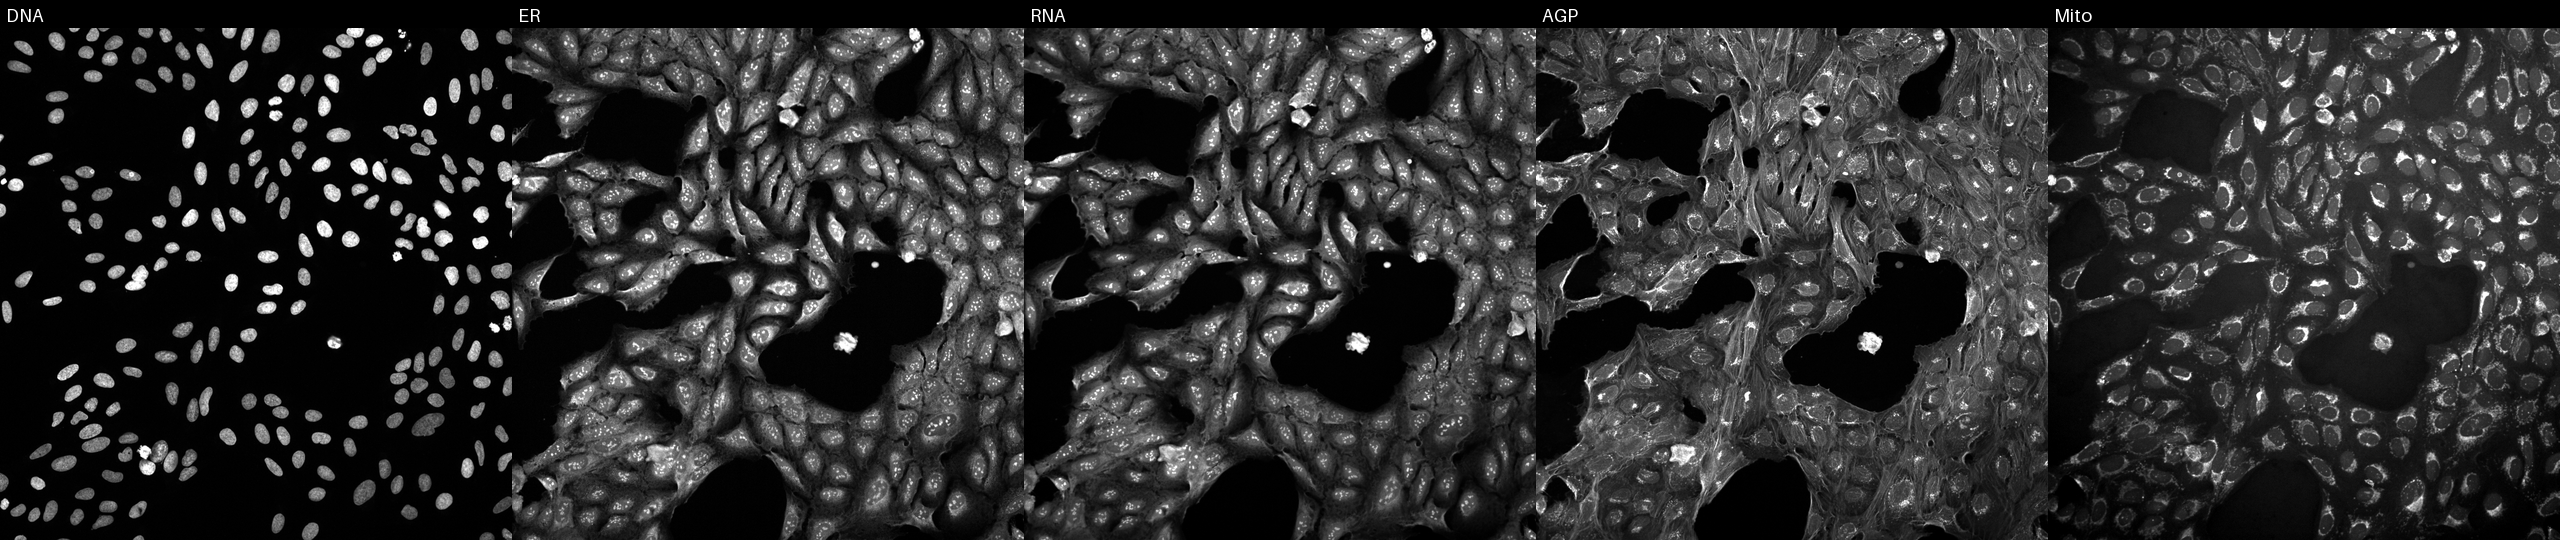
From left to right: DNA, ER, RNA, AGP, and Mito. U2OS osteosarcoma cells exposed to a small-molecule compound (InChIKey GTKFRQAPGUMRHP-UHFFFAOYSA-N). Cell Painting assay, JUMP-CP dataset.